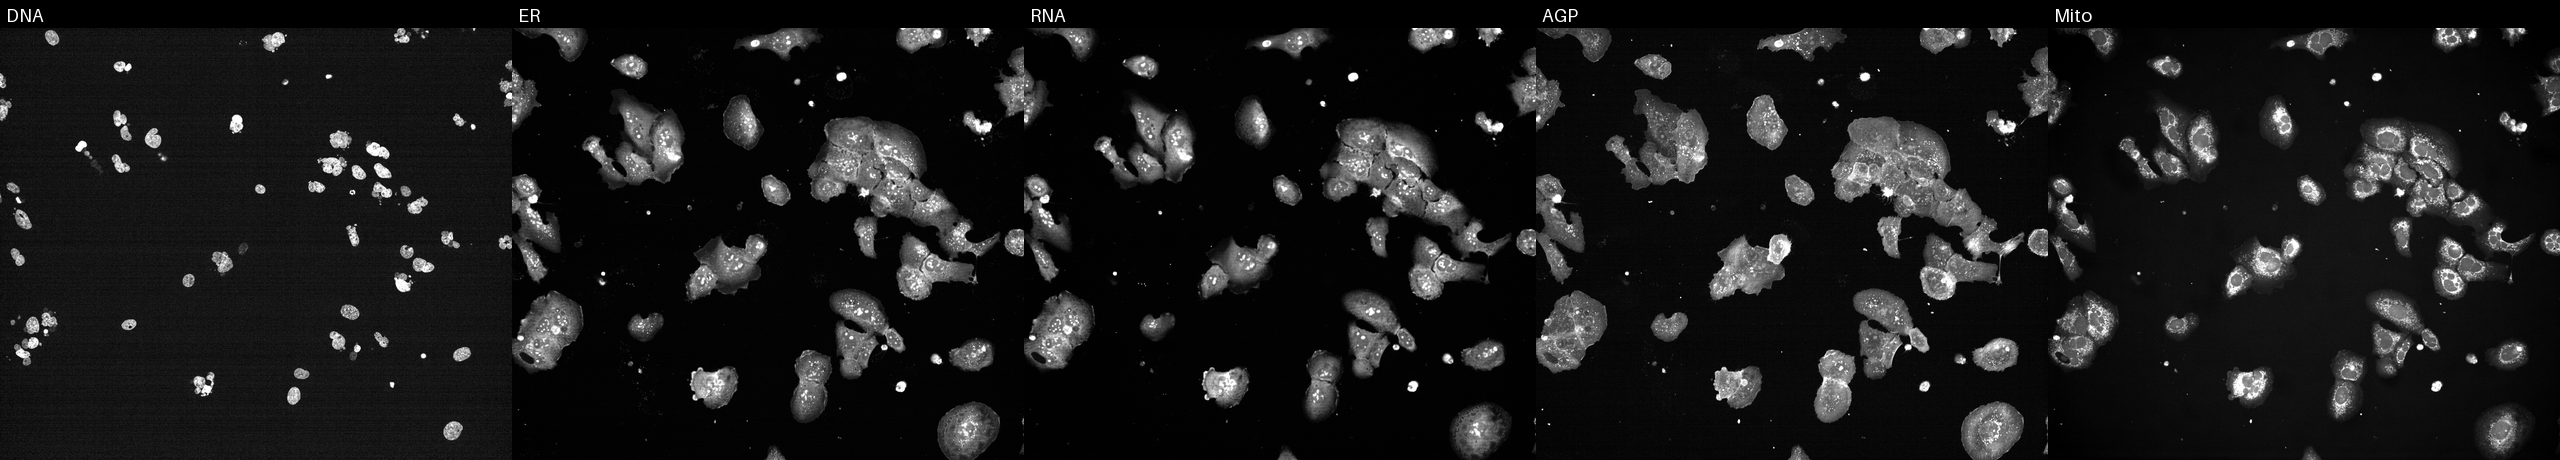
U2OS cells, Cell Painting assay, perturbed with a small-molecule compound (InChIKey JOLJIIDDOBNFHW-UHFFFAOYSA-N) (JUMP id JCP2022_041107). The five panels, left to right, show Hoechst 33342, concanavalin A, SYTO 14, phalloidin and WGA, MitoTracker. Each panel is percentile-stretched 16-bit fluorescence. Source 7, plate CP3-SC1-25, well H01.